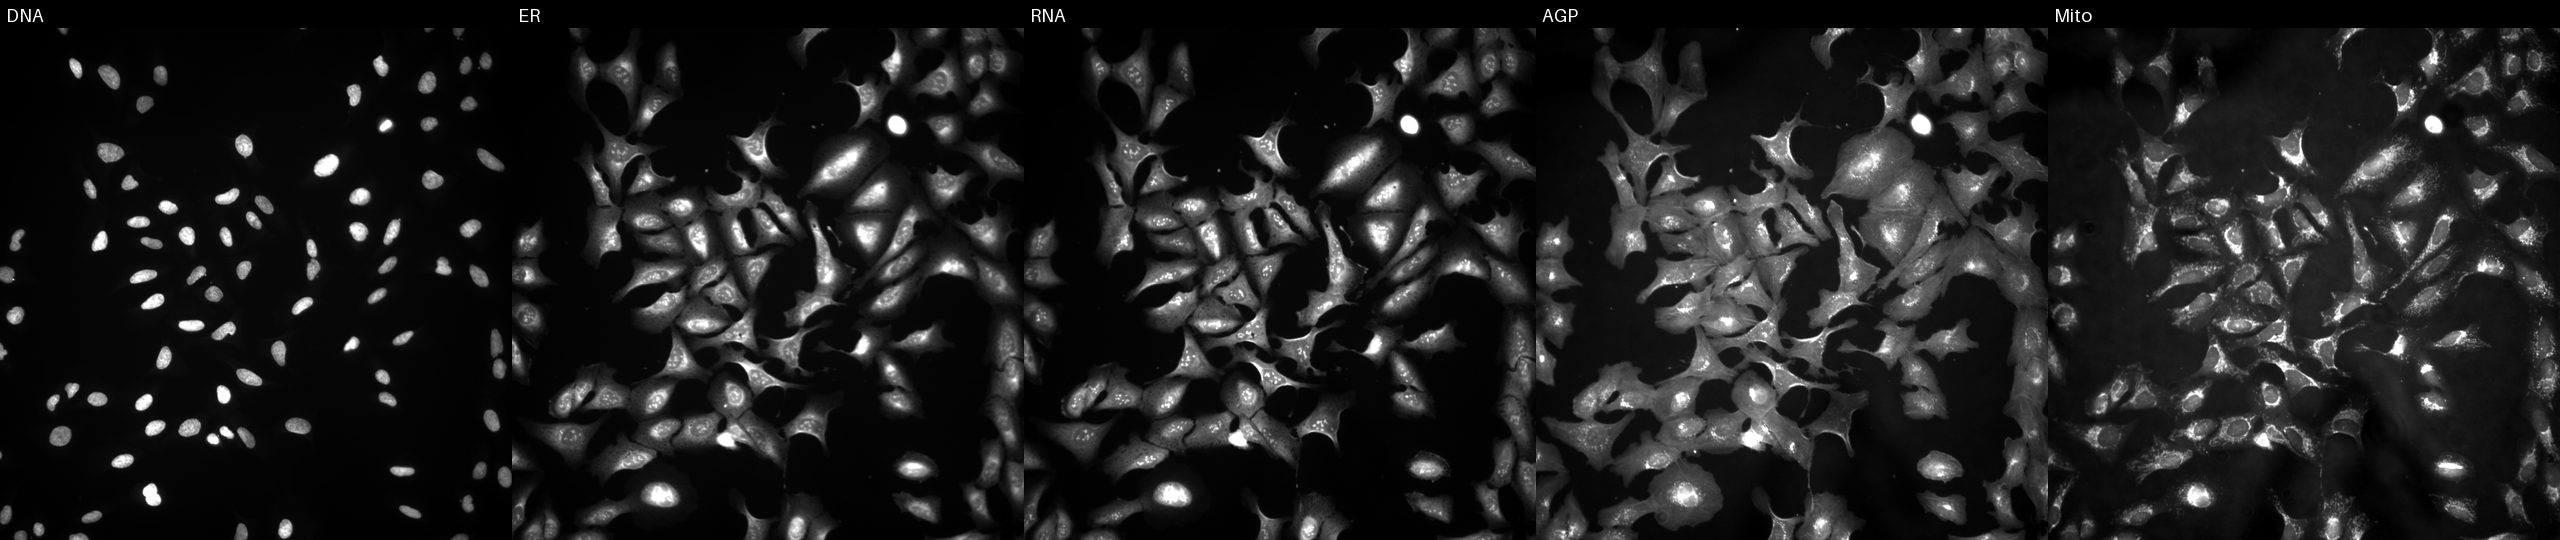
This image strip shows the five Cell Painting channels for a single field of U2OS cells with GMPR overexpressed (ORF). From left to right: DNA, ER, RNA, AGP, and Mito.